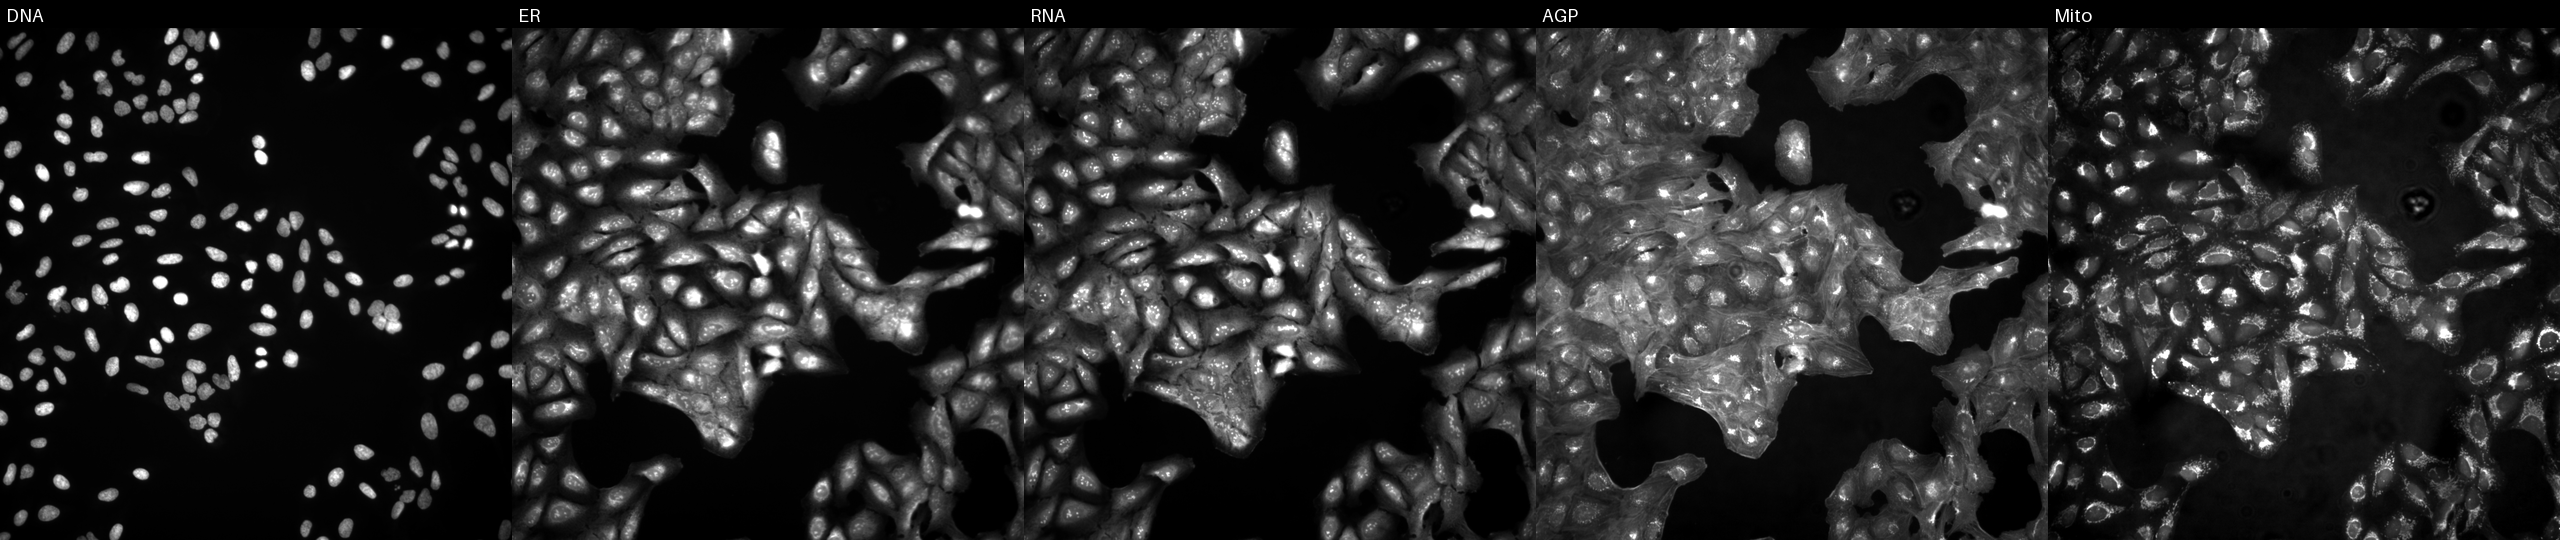
High-content fluorescence microscopy (Cell Painting). Cell line: U2OS. Perturbation: in an empty control well (no perturbation) (JUMP id JCP2022_999999). Channels (left→right): DNA, ER, RNA, AGP, and Mito. Source 4, plate BR00123946, well D19.